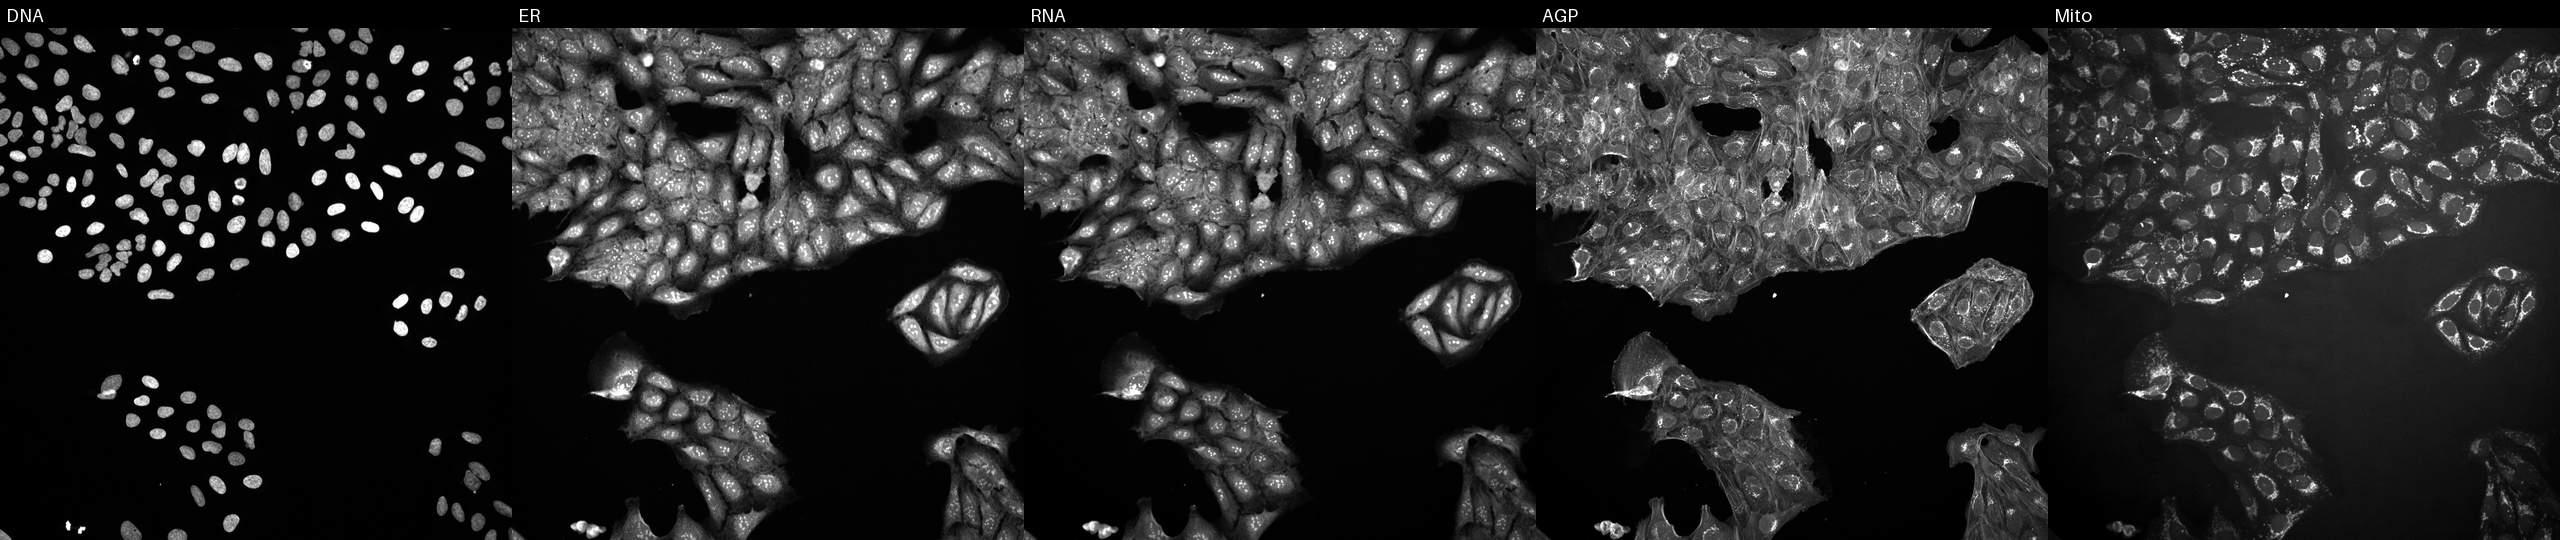
U2OS cells, Cell Painting assay, untreated (empty-well control) (JUMP id JCP2022_999999). Channels (left→right): DNA (nuclei); ER (endoplasmic reticulum); RNA (nucleoli and cytoplasmic RNA); AGP (actin cytoskeleton, Golgi, and plasma membrane); Mito (mitochondria). Each panel is percentile-stretched 16-bit fluorescence. Source 10, plate Dest210531-152149, well D08.